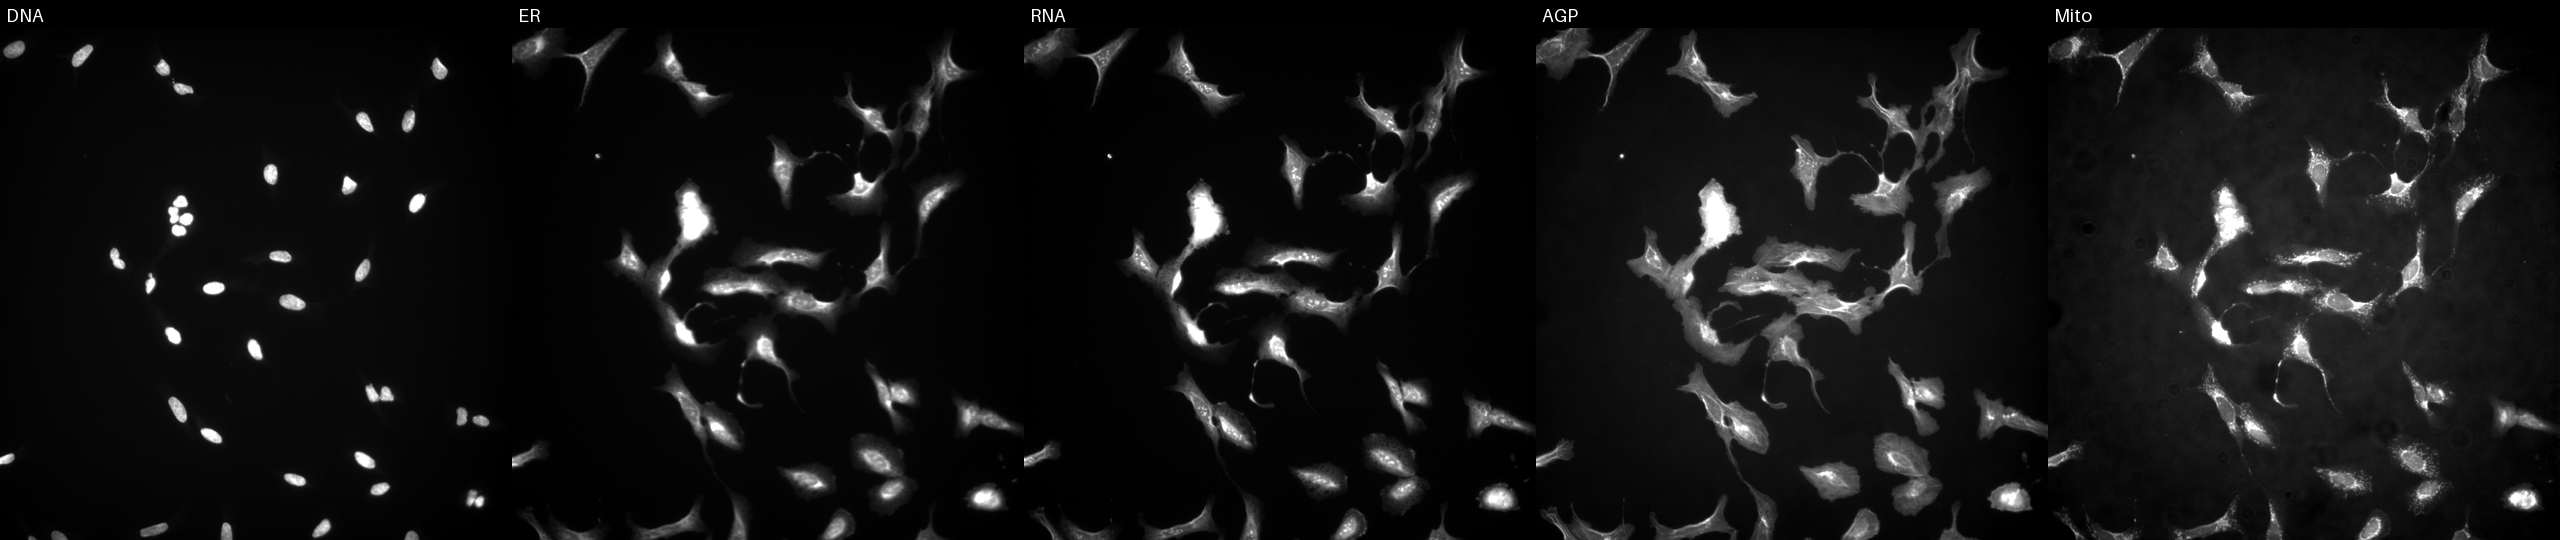
Channels (left→right): DNA (nuclei); ER (endoplasmic reticulum); RNA (nucleoli and cytoplasmic RNA); AGP (actin cytoskeleton, Golgi, and plasma membrane); Mito (mitochondria). U2OS osteosarcoma cells with CDR1 overexpressed (ORF). Cell Painting assay, JUMP-CP dataset. Source 4, plate BR00123509, well O10.